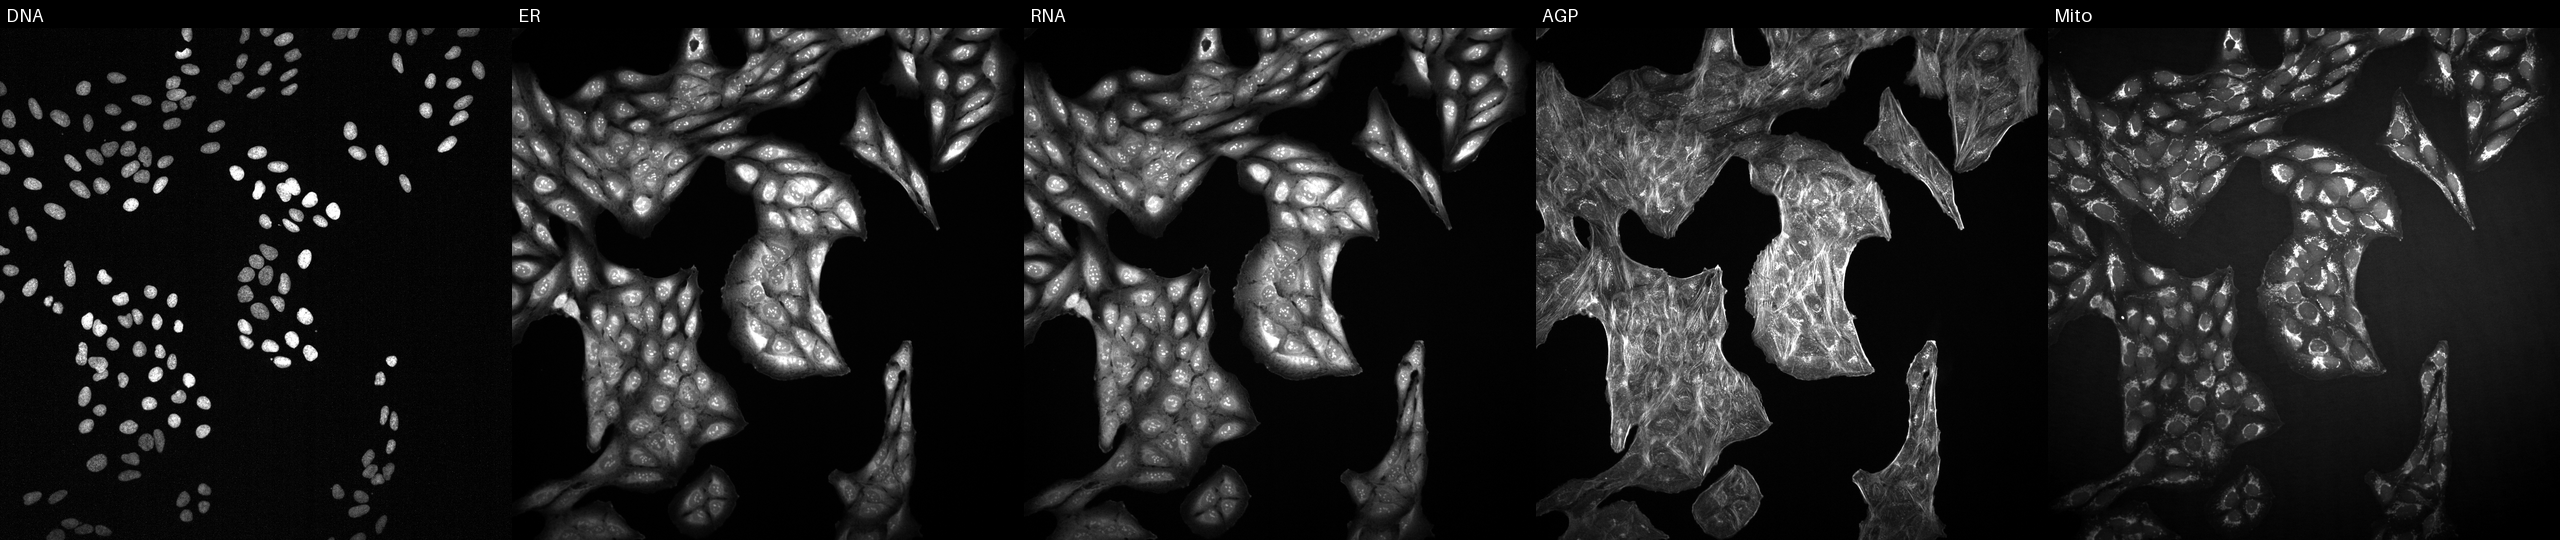
High-content fluorescence microscopy (Cell Painting). Cell line: U2OS. Perturbation: exposed to DMSO alone as a negative control (JUMP id JCP2022_033924). The five panels, left to right, show Hoechst 33342, concanavalin A, SYTO 14, phalloidin and WGA, MitoTracker.